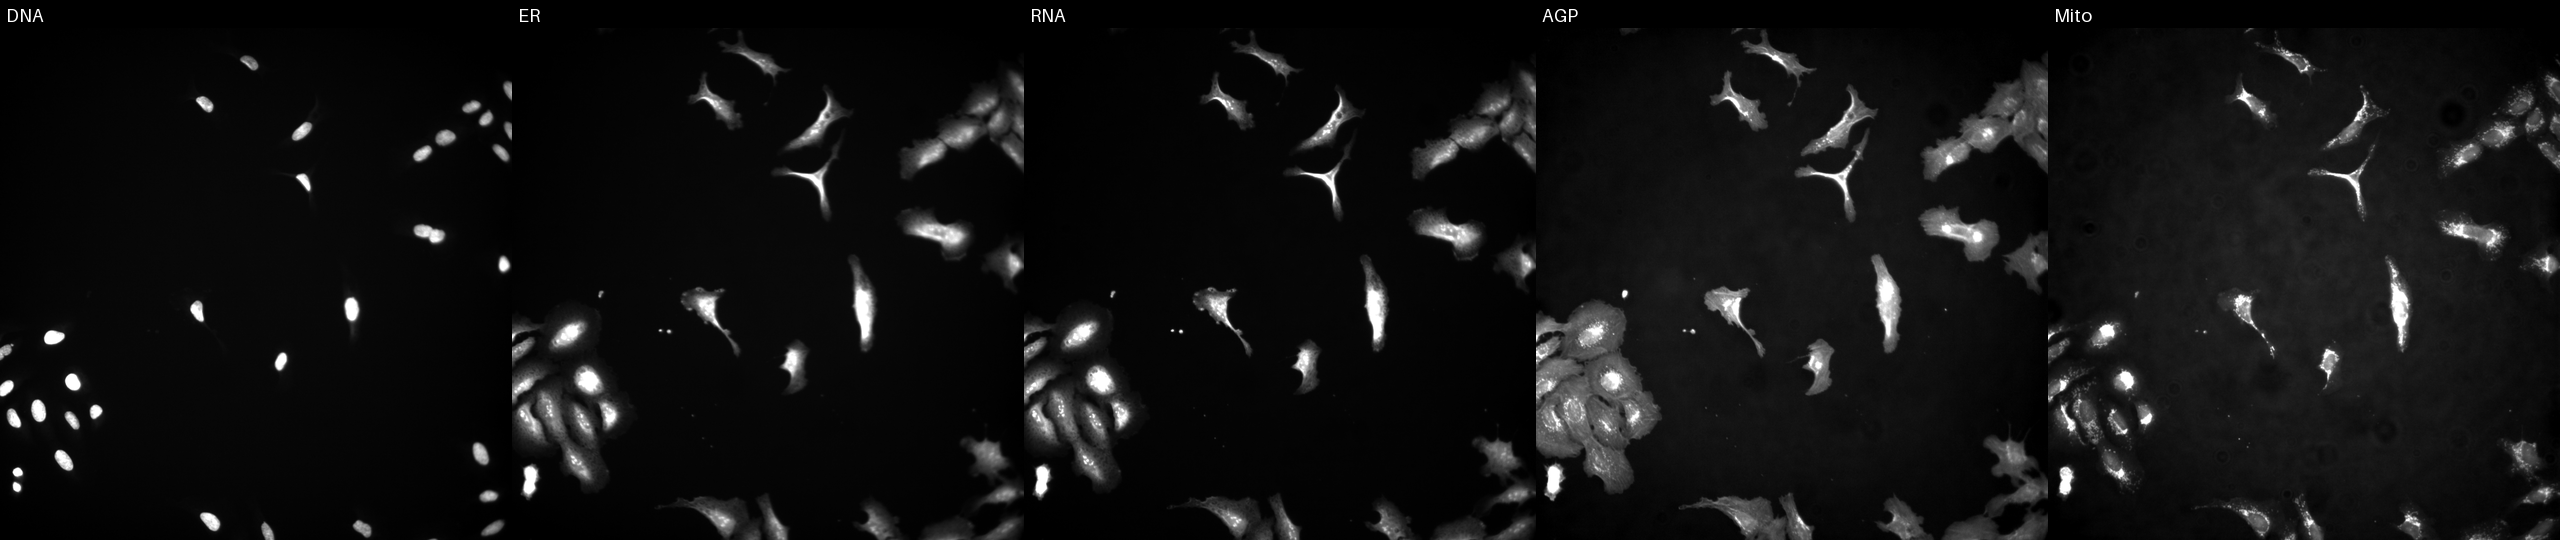
This image strip shows the five Cell Painting channels for a single field of U2OS cells overexpressing C1D via ORF transduction (JUMP id JCP2022_907111). The five panels, left to right, show DNA, ER, RNA, AGP, and Mito. Source 4, plate BR00117035, well M23.